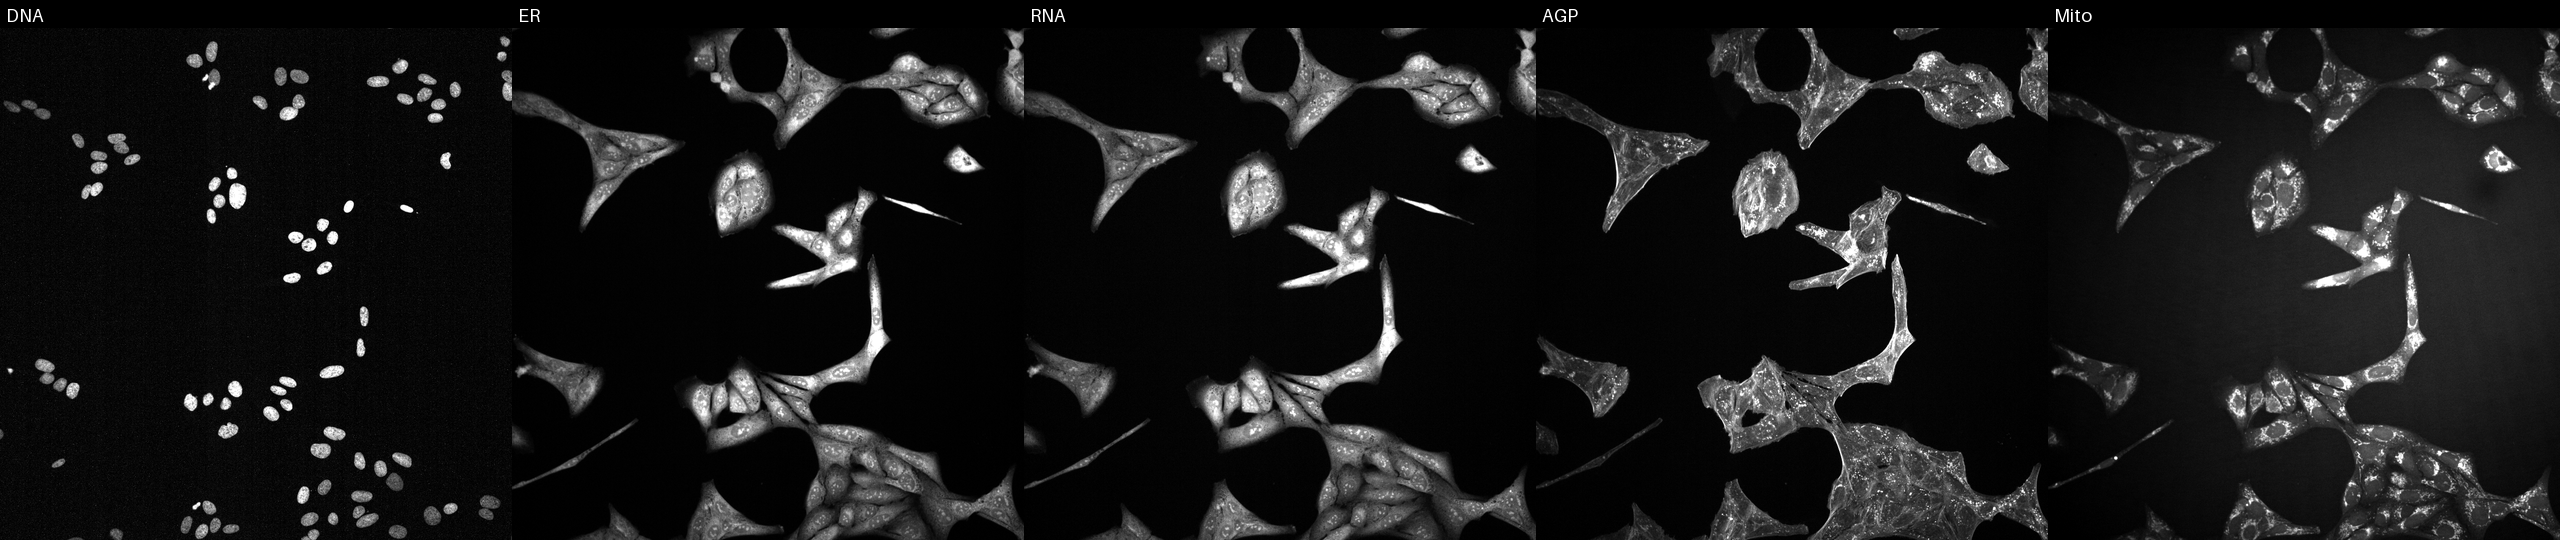
JUMP Cell Painting — TARGET2 plate. U2OS cells treated with a small-molecule compound (InChIKey VHHVPDKNKPNKHY-UHFFFAOYSA-N) (JUMP id JCP2022_093956). The five panels, left to right, show DNA (nuclei); ER (endoplasmic reticulum); RNA (nucleoli and cytoplasmic RNA); AGP (actin cytoskeleton, Golgi, and plasma membrane); Mito (mitochondria).